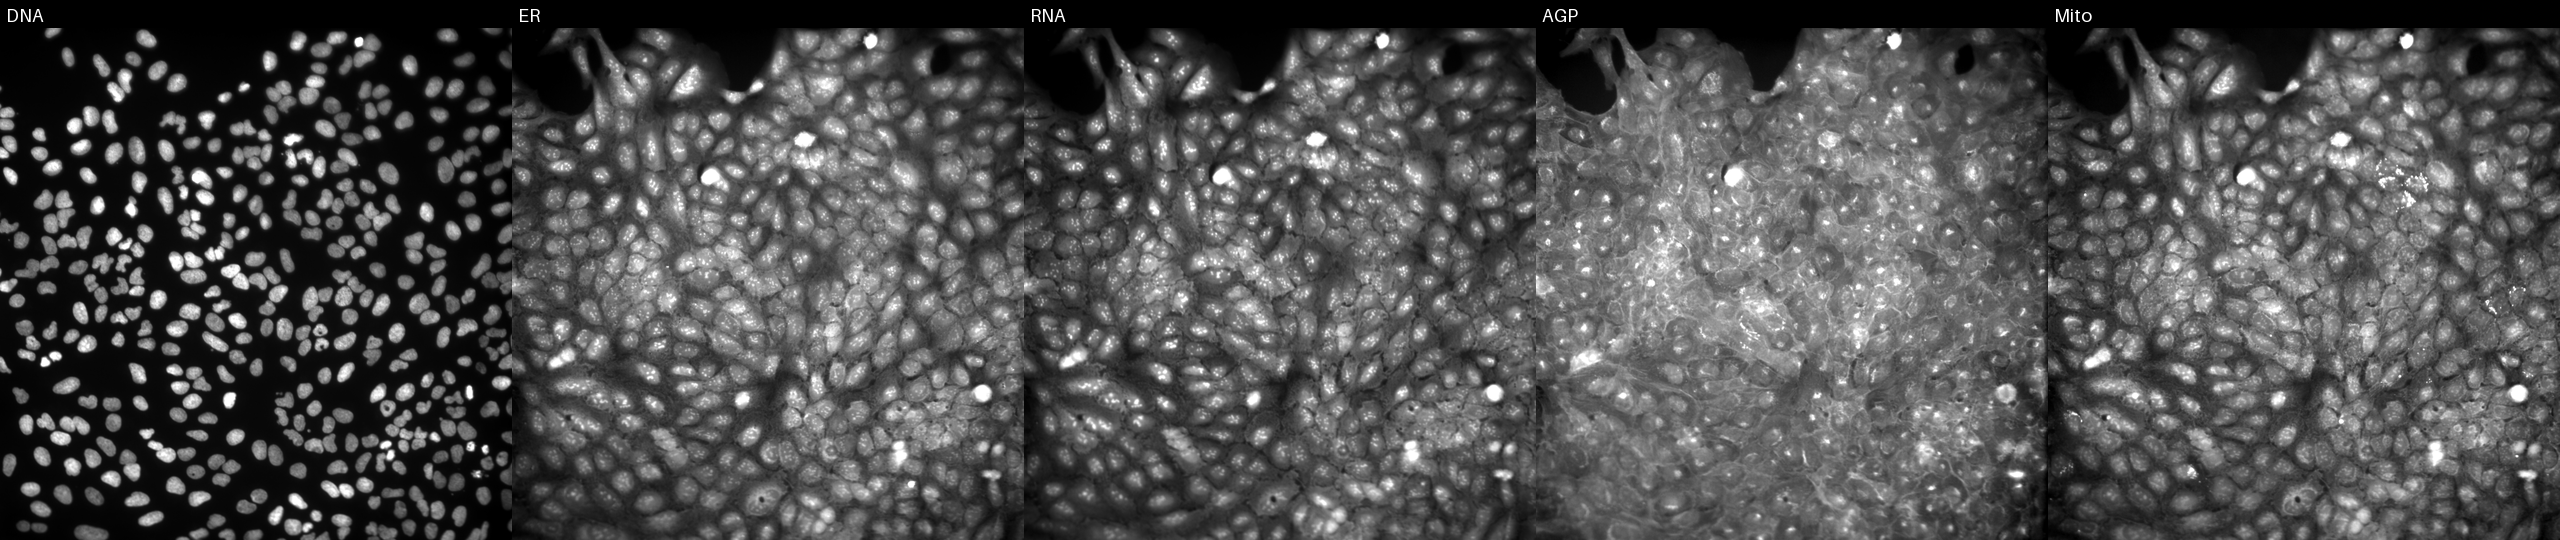
U2OS cells, Cell Painting assay, treated with a small-molecule compound (InChIKey HNEVUCJXMUHKEH-UHFFFAOYSA-N) [SMILES: CC(C)Oc1ccccc1NC(=O)CSc1nccn1C] (JUMP id JCP2022_031282). Panels show, left to right, DNA (nuclei); ER (endoplasmic reticulum); RNA (nucleoli and cytoplasmic RNA); AGP (actin cytoskeleton, Golgi, and plasma membrane); Mito (mitochondria). Each panel is percentile-stretched 16-bit fluorescence.